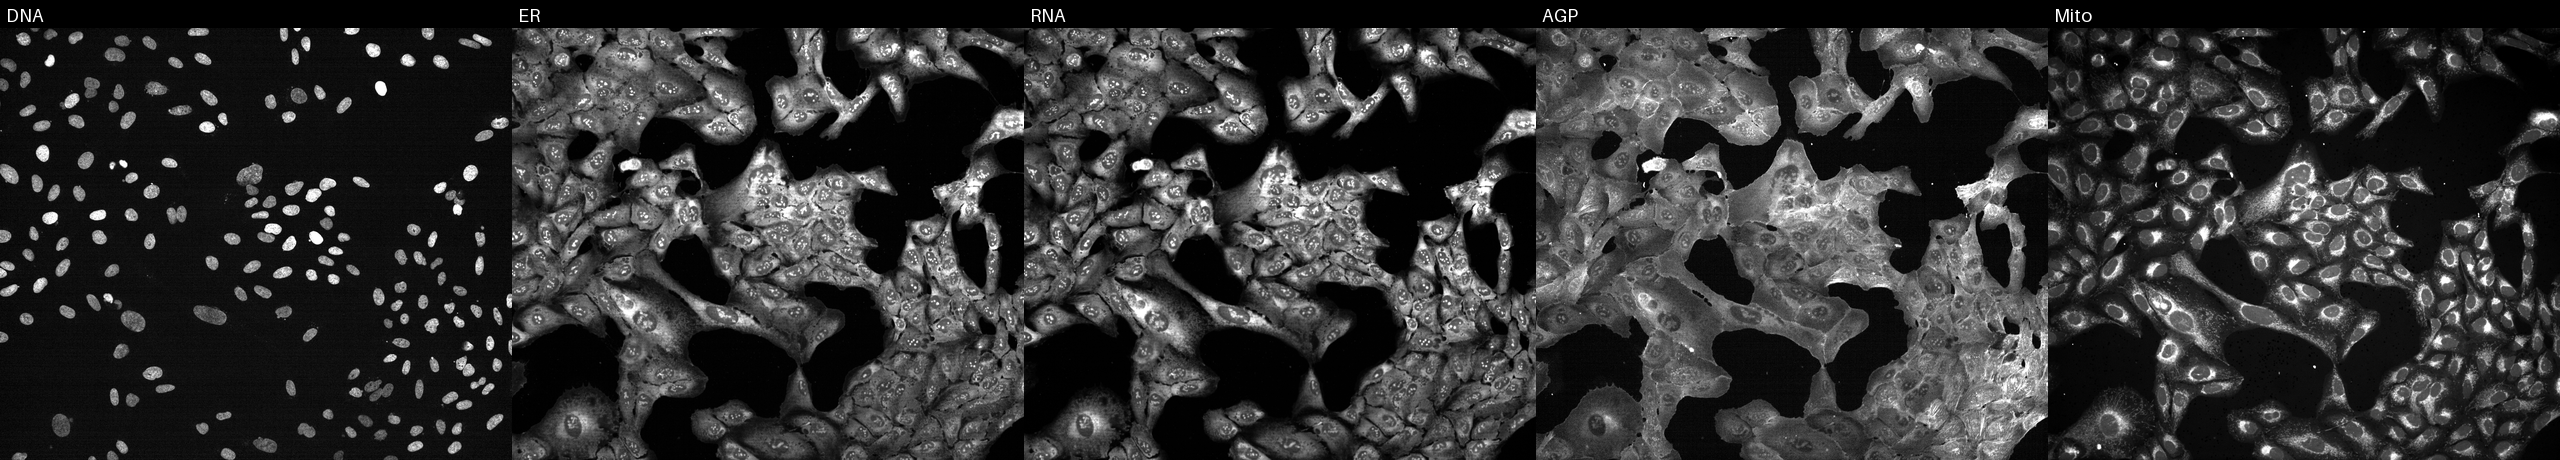
Panels show, left to right, DNA (nuclei); ER (endoplasmic reticulum); RNA (nucleoli and cytoplasmic RNA); AGP (actin cytoskeleton, Golgi, and plasma membrane); Mito (mitochondria). U2OS osteosarcoma cells with ANXA9 knocked out by CRISPR (JUMP id JCP2022_800497). Cell Painting assay, JUMP-CP dataset.